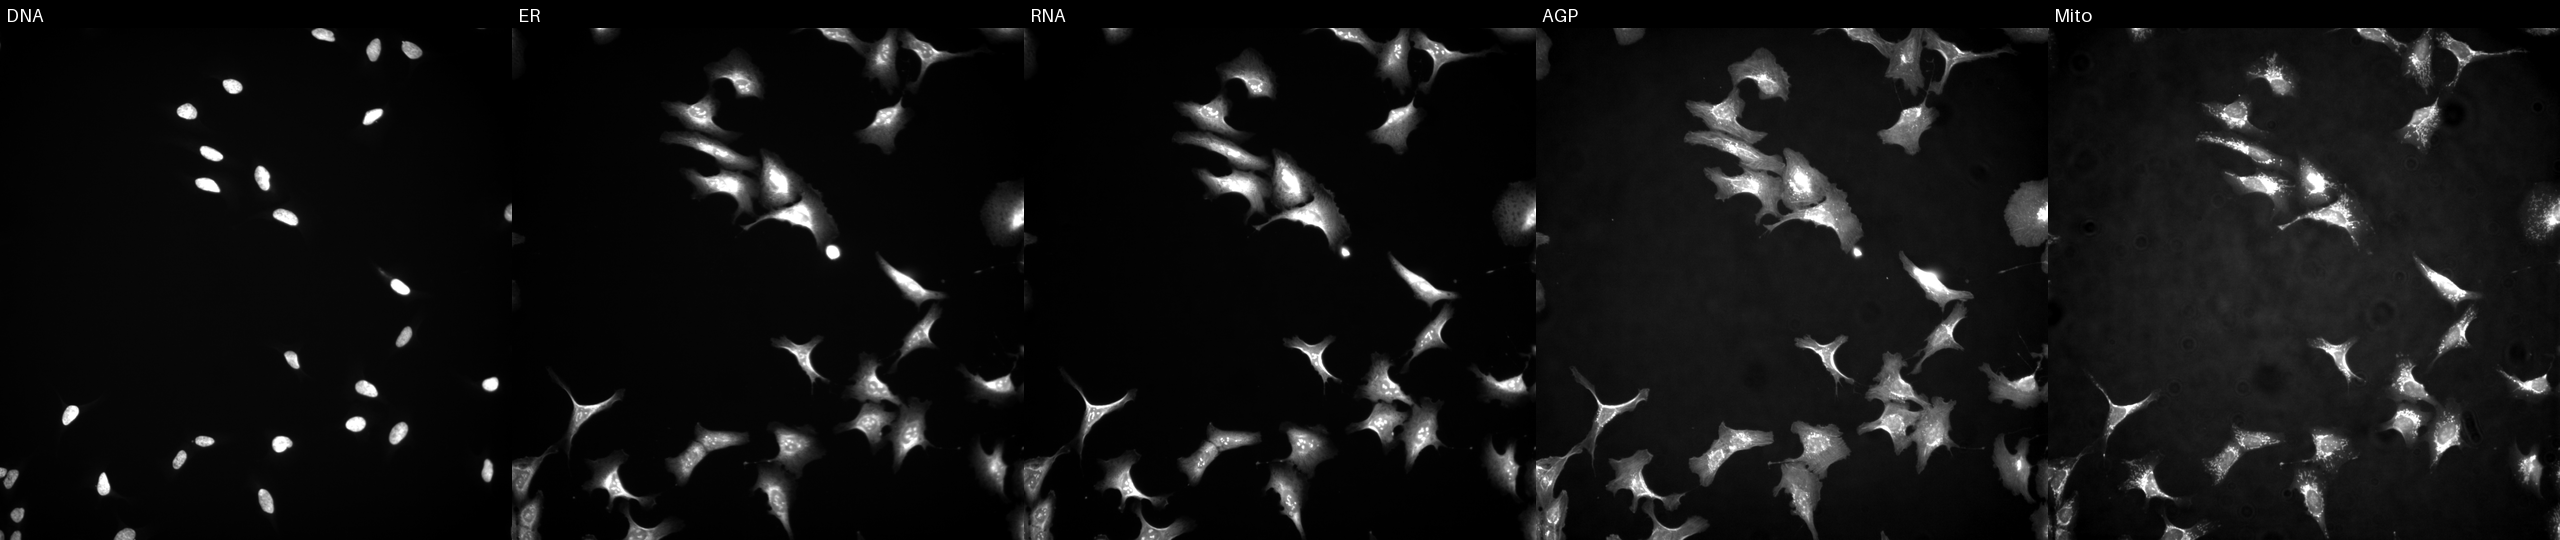
U2OS cells, Cell Painting assay, transduced with an ORF construct for HDGF. Panels show, left to right, Hoechst 33342, concanavalin A, SYTO 14, phalloidin and WGA, MitoTracker. Each panel is percentile-stretched 16-bit fluorescence. Source 4, plate BR00124787, well L14.